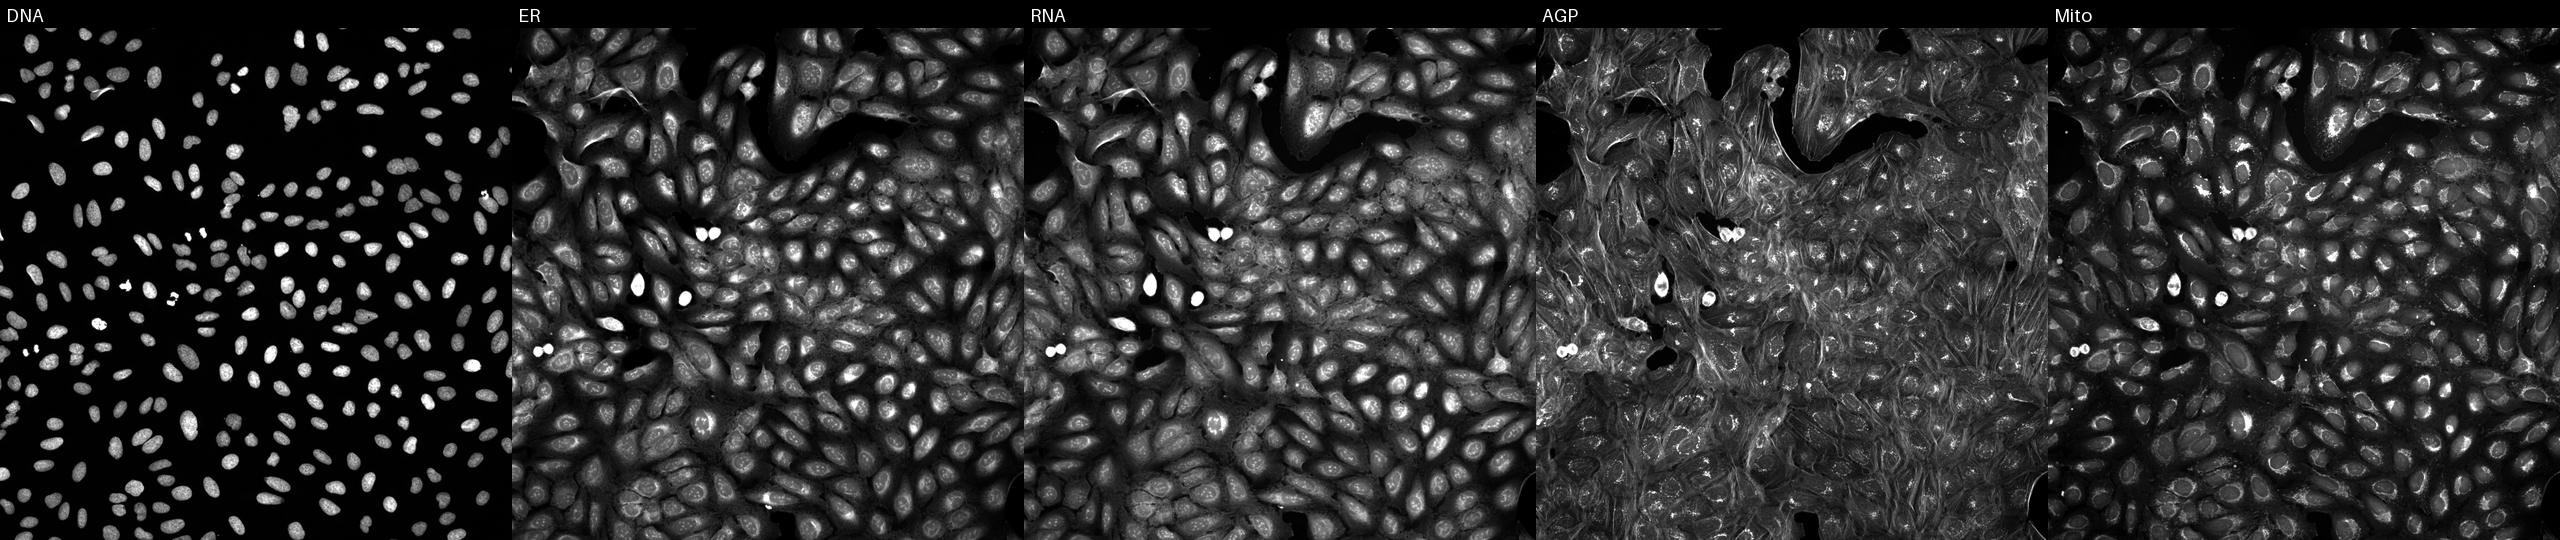
Five-channel Cell Painting image of U2OS cells treated with a small-molecule compound (JUMP id JCP2022_060649). Channels (left→right): DNA, ER, RNA, AGP, and Mito. Source 5, plate ACPJUM032, well A19.